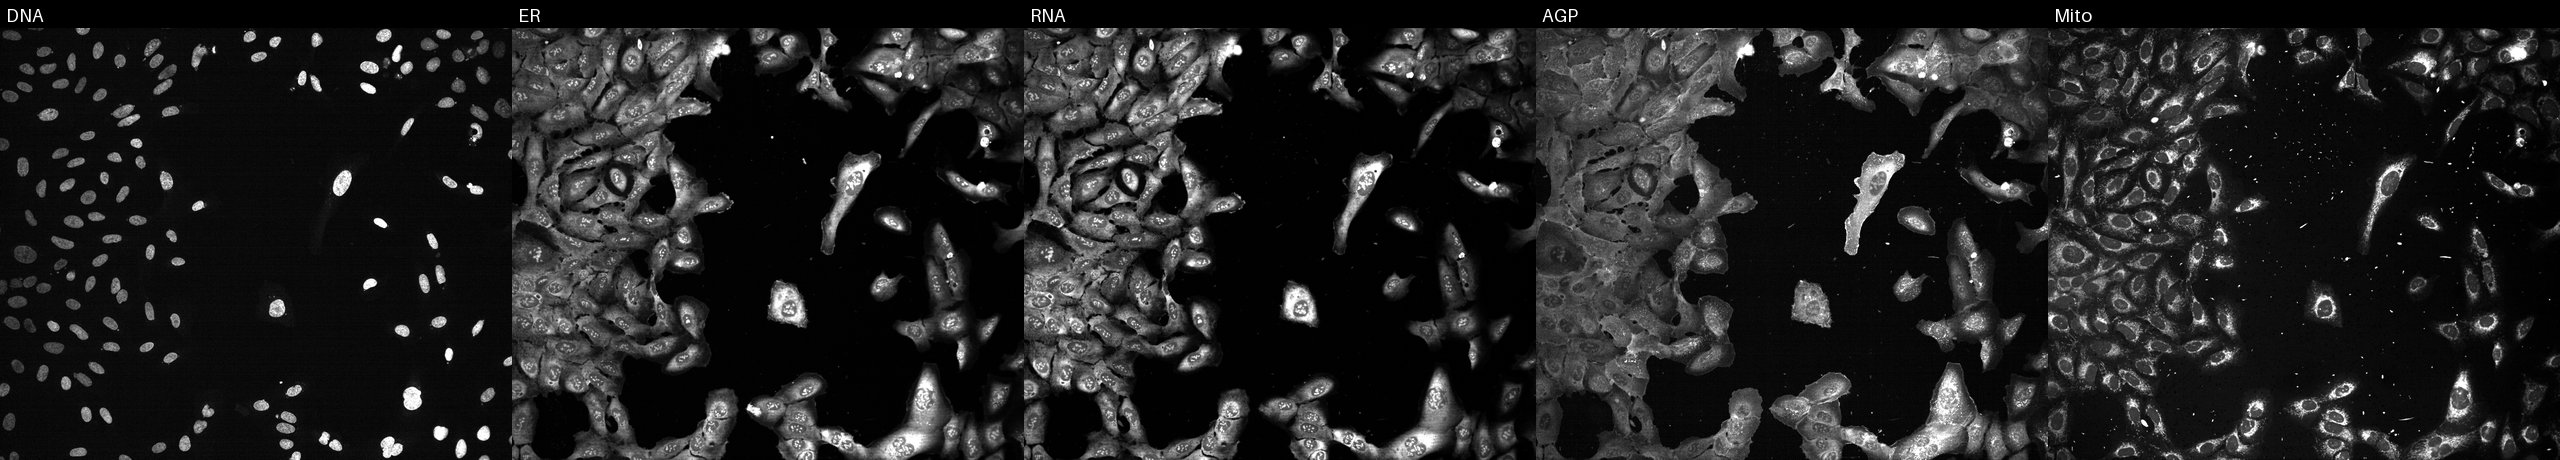
This image strip shows the five Cell Painting channels for a single field of U2OS cells following CRISPR knockout of DECR1. From left to right: DNA (nuclei); ER (endoplasmic reticulum); RNA (nucleoli and cytoplasmic RNA); AGP (actin cytoskeleton, Golgi, and plasma membrane); Mito (mitochondria). Source 13, plate CP-CC9-R3-01, well E05.